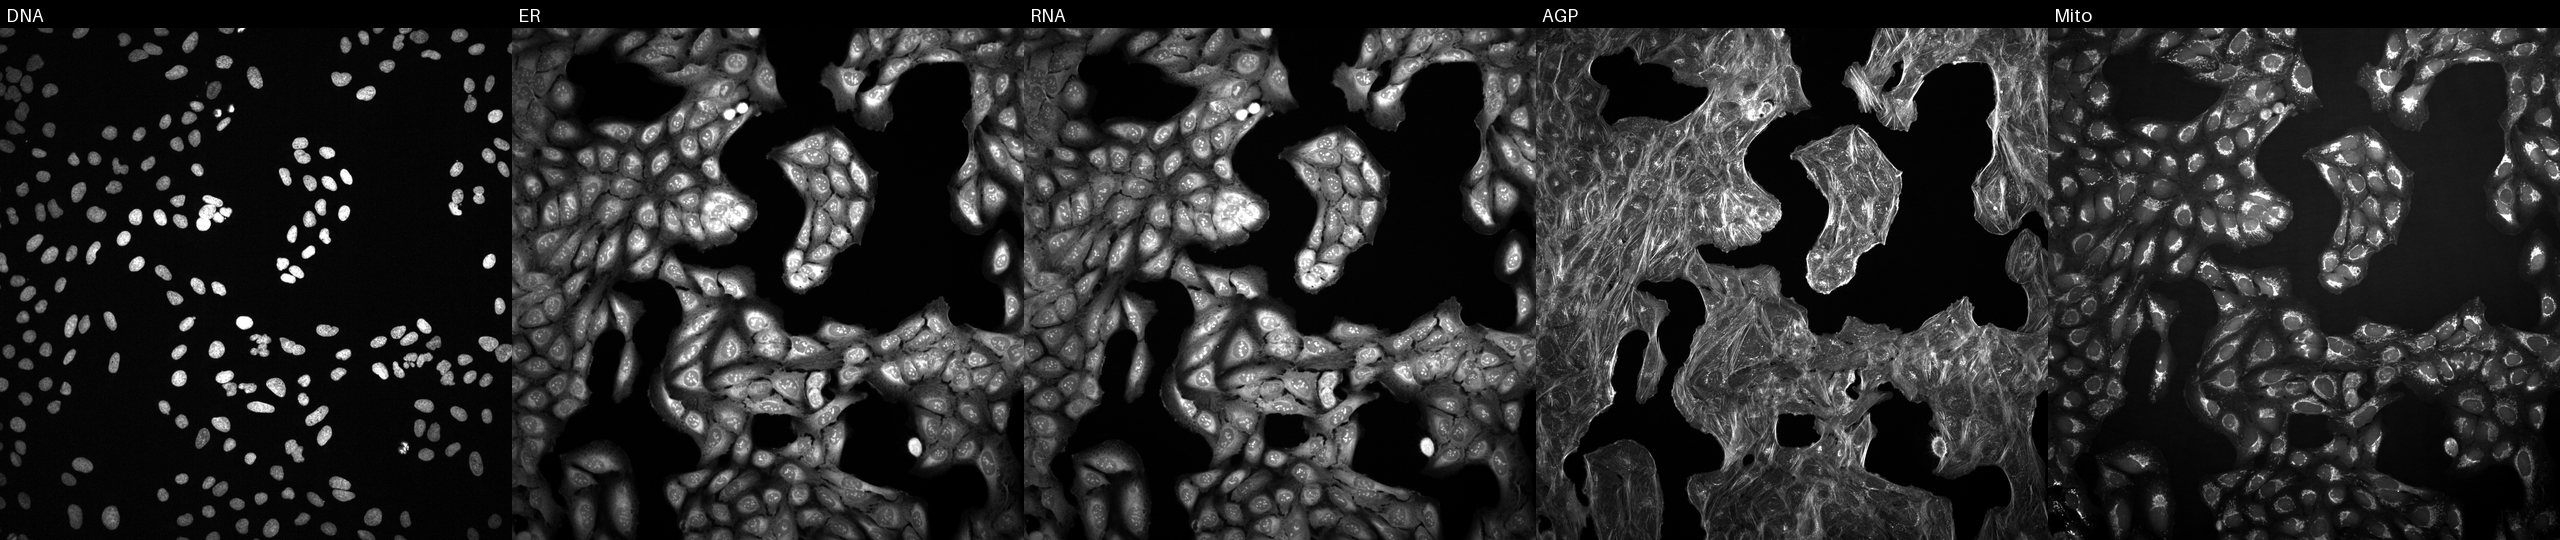
Panels show, left to right, DNA (nuclei); ER (endoplasmic reticulum); RNA (nucleoli and cytoplasmic RNA); AGP (actin cytoskeleton, Golgi, and plasma membrane); Mito (mitochondria). U2OS osteosarcoma cells treated with a small-molecule compound (InChIKey LMEKQMALGUDUQG-UHFFFAOYSA-N). Cell Painting assay, JUMP-CP dataset. Source 2, plate 1053597936, well I08.